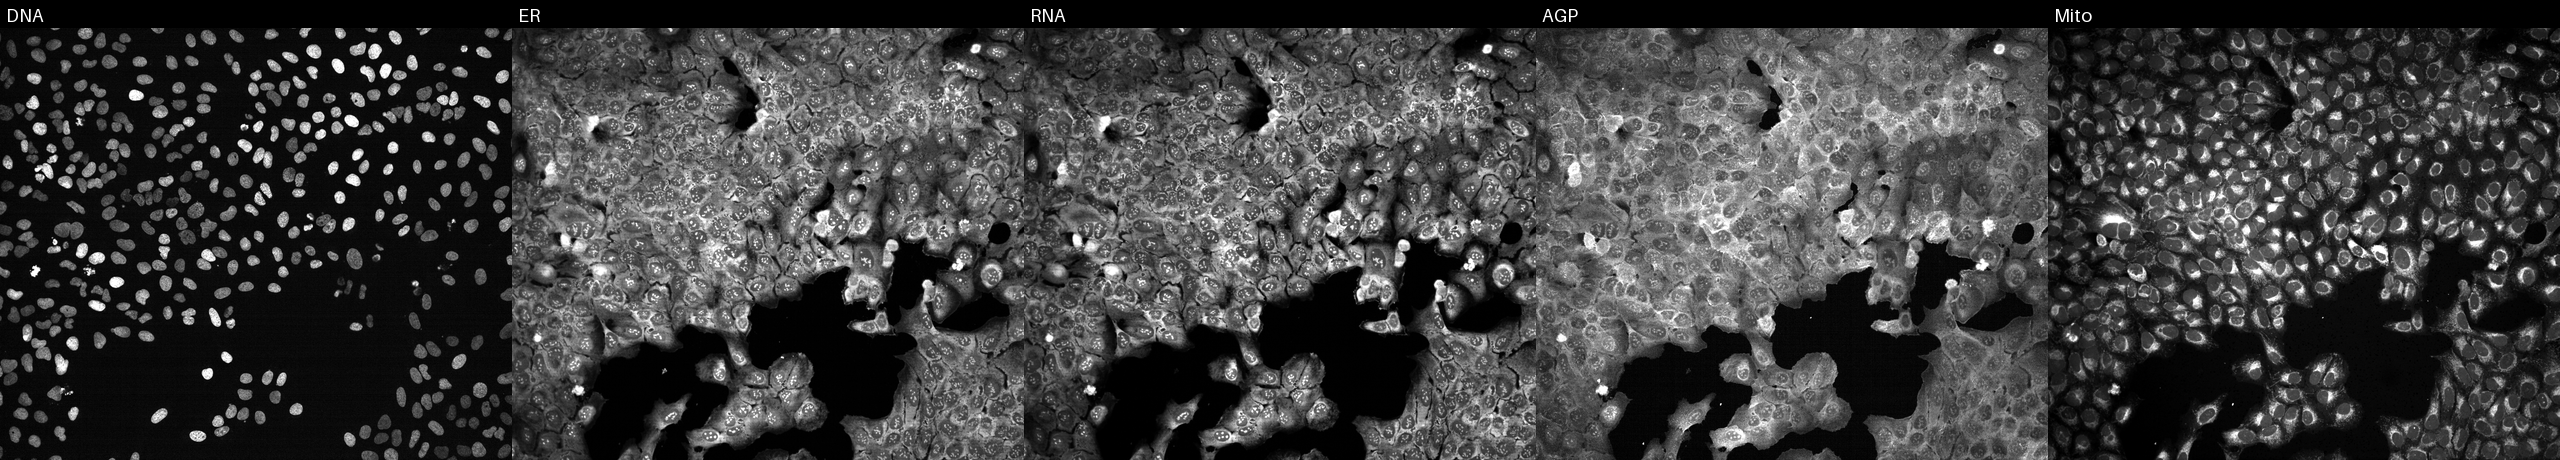
High-content fluorescence microscopy (Cell Painting). Cell line: U2OS. Perturbation: following CRISPR knockout of SLC41A2 (JUMP id JCP2022_806537). The five panels, left to right, show DNA, ER, RNA, AGP, and Mito.